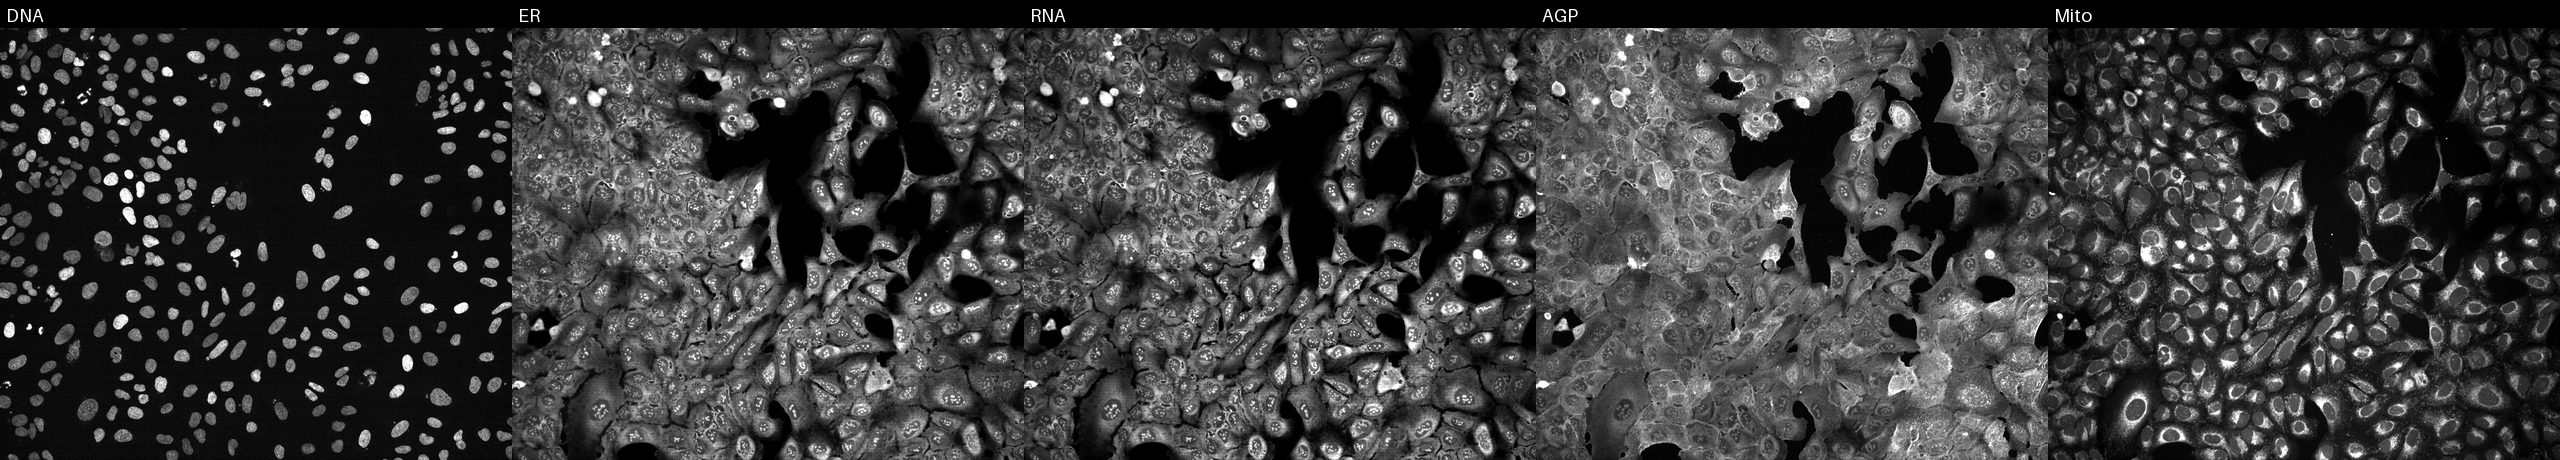
U2OS cells, Cell Painting assay, CRISPR-edited to disrupt ALKBH1. The five panels, left to right, show DNA (nuclei); ER (endoplasmic reticulum); RNA (nucleoli and cytoplasmic RNA); AGP (actin cytoskeleton, Golgi, and plasma membrane); Mito (mitochondria). Each panel is percentile-stretched 16-bit fluorescence. Source 13, plate CP-CC9-R3-02, well A16.